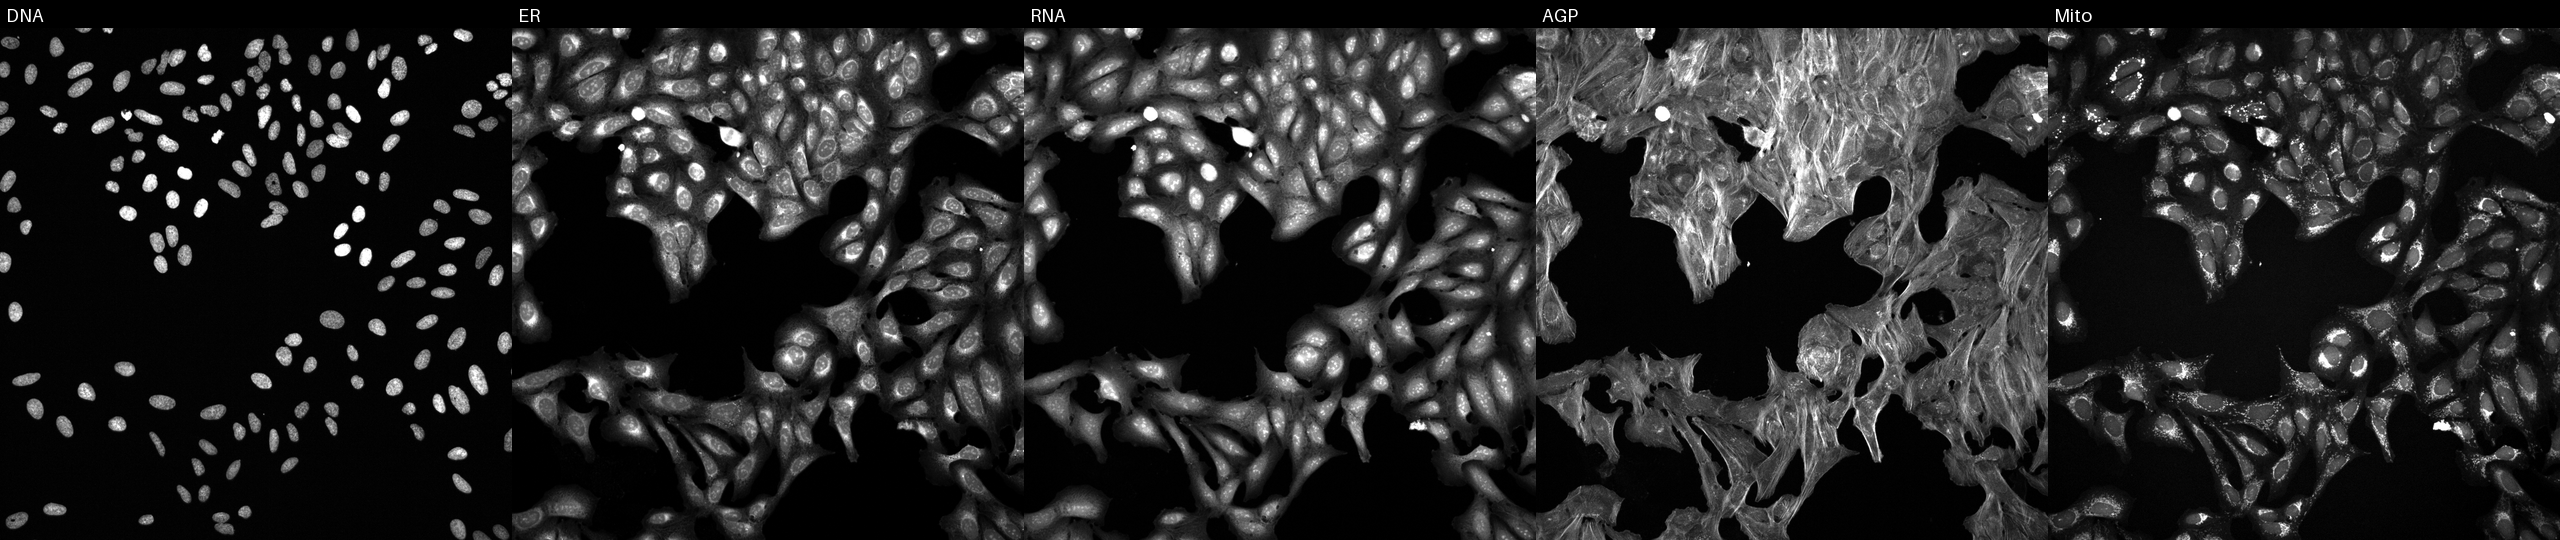
Channels (left→right): DNA, ER, RNA, AGP, and Mito. U2OS osteosarcoma cells treated with a small-molecule compound (InChIKey ZZZRUAITSXLWBH-UHFFFAOYSA-N). Cell Painting assay, JUMP-CP dataset. Source 6, plate 110000293093, well L07.